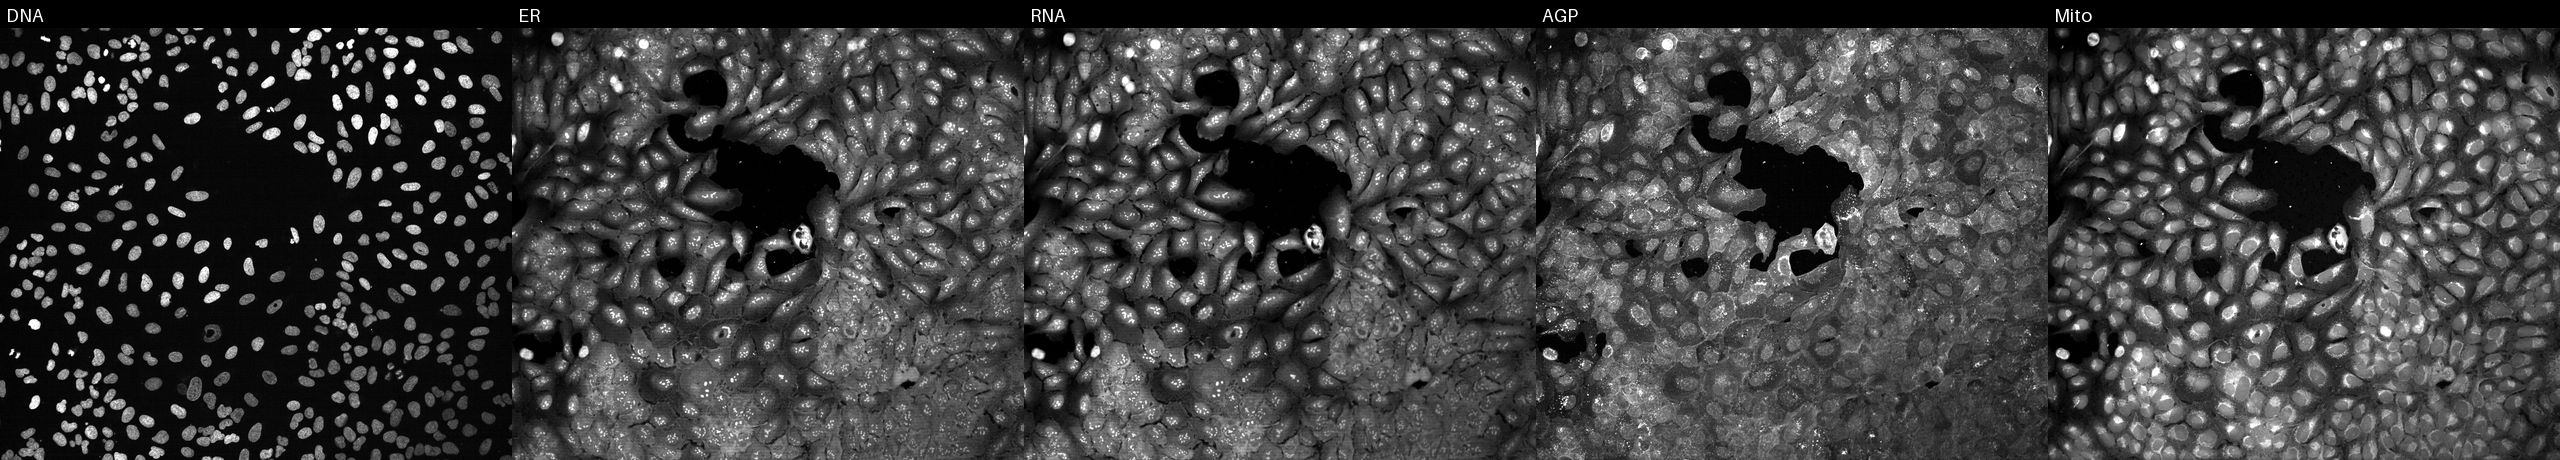
Five-channel Cell Painting image of U2OS cells CRISPR-edited to disrupt RAB35 (JUMP id JCP2022_805766). Channels (left→right): DNA (nuclei); ER (endoplasmic reticulum); RNA (nucleoli and cytoplasmic RNA); AGP (actin cytoskeleton, Golgi, and plasma membrane); Mito (mitochondria).